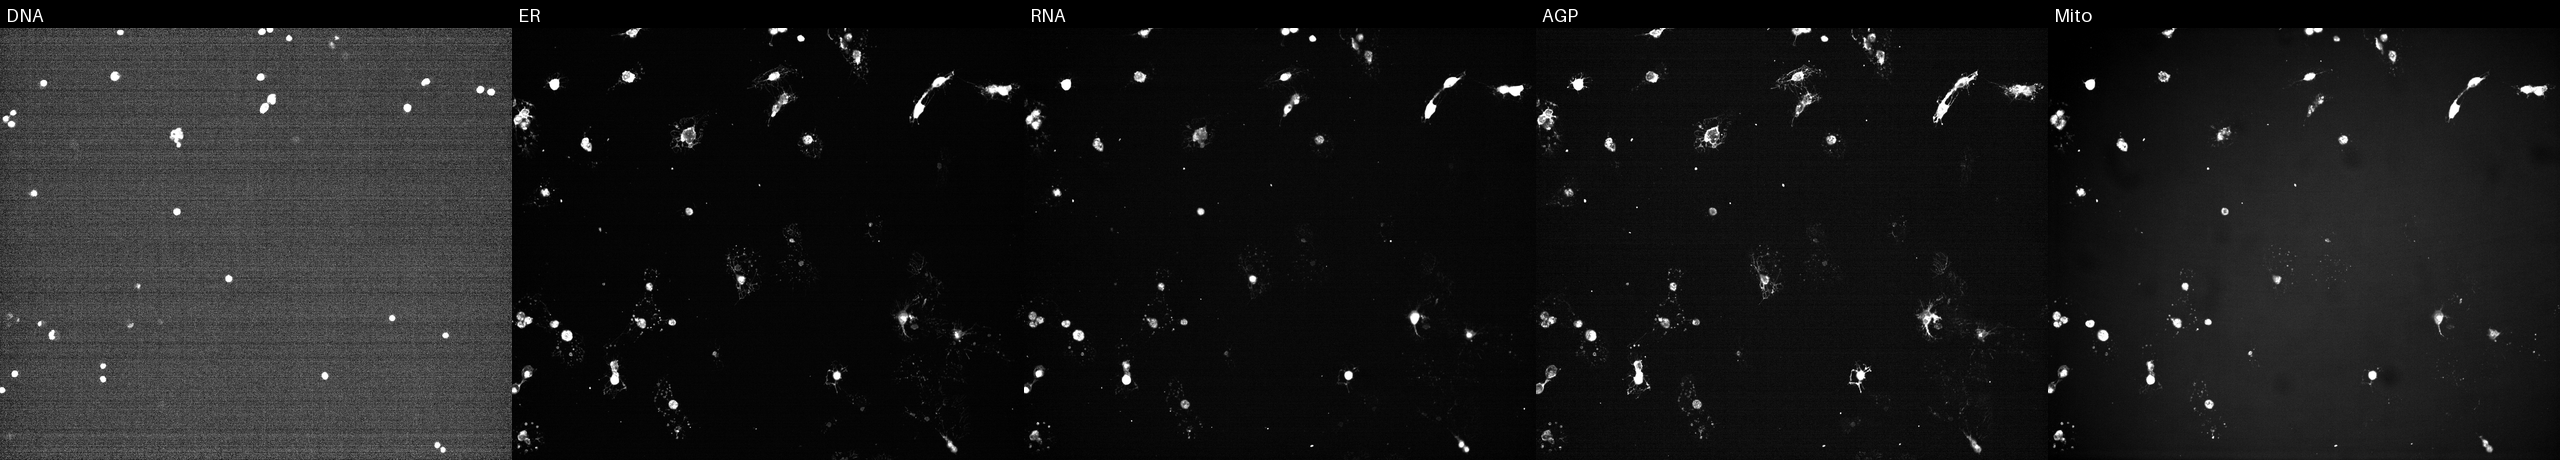
U2OS cells, Cell Painting assay, exposed to a small-molecule compound (JUMP id JCP2022_033914). The five panels, left to right, show DNA, ER, RNA, AGP, and Mito. Each panel is percentile-stretched 16-bit fluorescence.